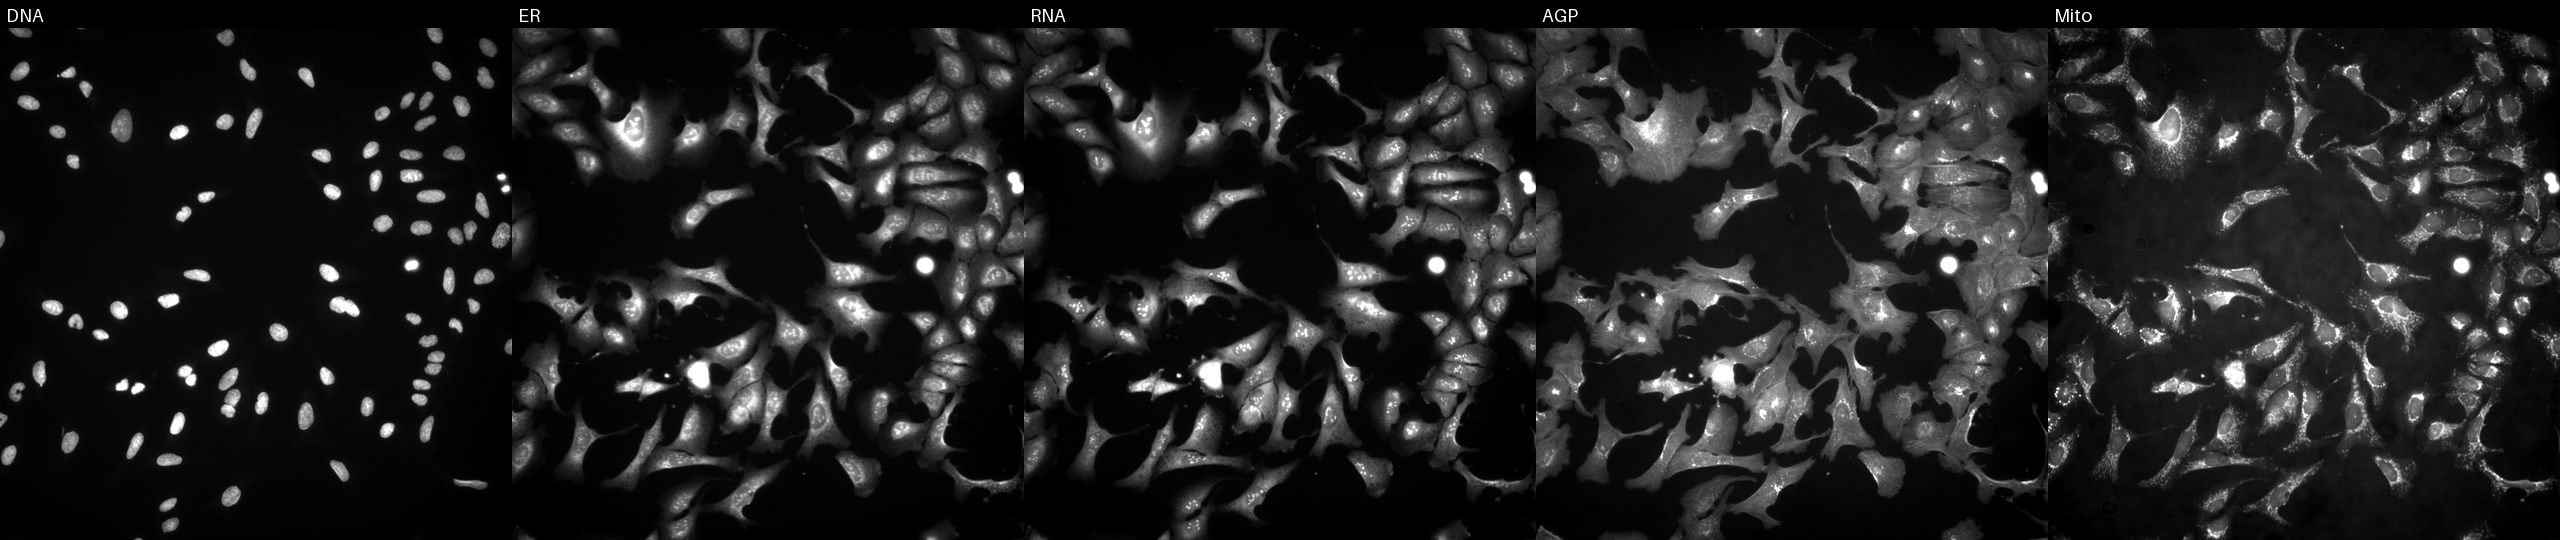
Channels (left→right): Hoechst 33342, concanavalin A, SYTO 14, phalloidin and WGA, MitoTracker. U2OS osteosarcoma cells transduced with an ORF construct for LEFTY2 (JUMP id JCP2022_901549). Cell Painting assay, JUMP-CP dataset. Source 4, plate BR00123509, well G11.